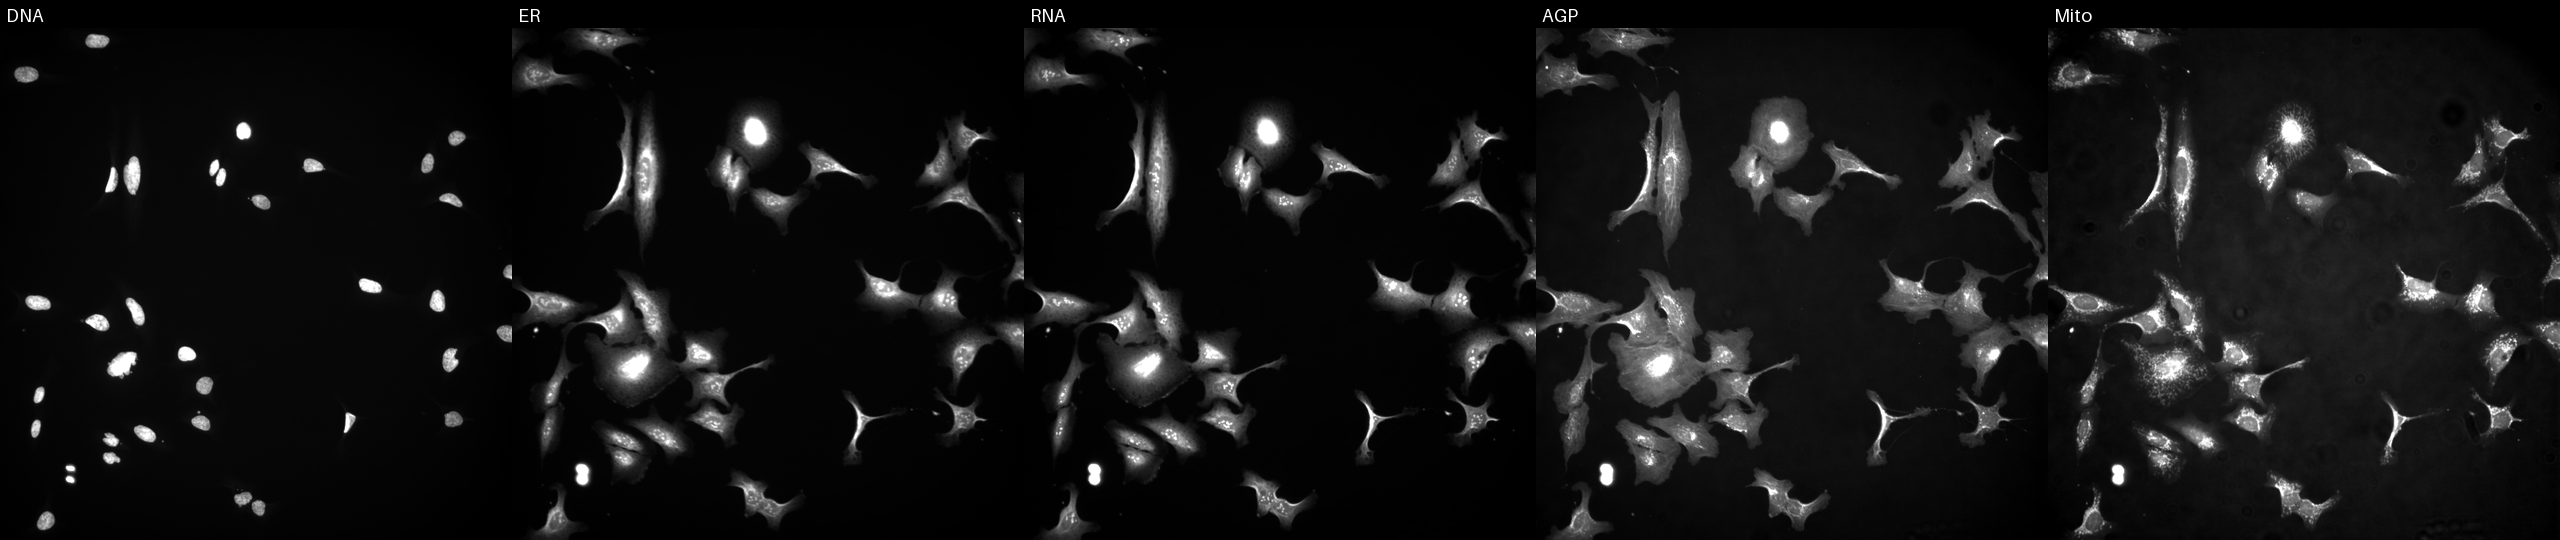
High-content fluorescence microscopy (Cell Painting). Cell line: U2OS. Perturbation: transduced with an ORF construct for GSTA4. The five panels, left to right, show Hoechst 33342, concanavalin A, SYTO 14, phalloidin and WGA, MitoTracker.